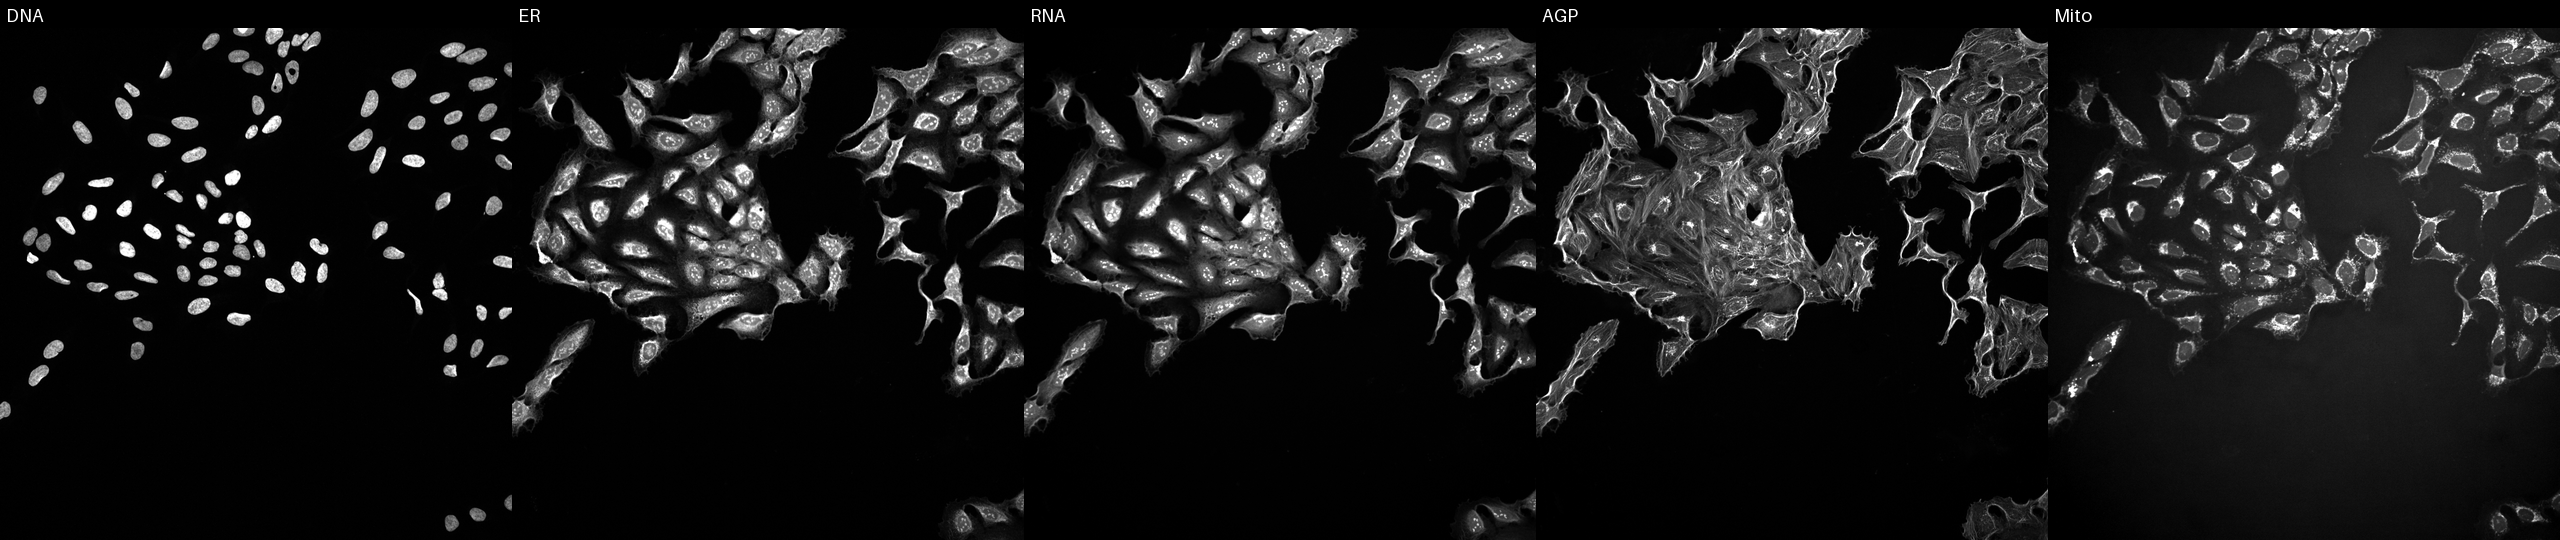
JUMP Cell Painting — TARGET2 plate. U2OS cells treated with a small-molecule compound (InChIKey HSUGRBWQSSZJOP-UHFFFAOYSA-N) [SMILES: COc1ccc(C2Sc3ccccc3N(CCN(C)C)C(=O)C2OC(C)=O)cc1] (JUMP id JCP2022_032357). Channels (left→right): DNA (nuclei); ER (endoplasmic reticulum); RNA (nucleoli and cytoplasmic RNA); AGP (actin cytoskeleton, Golgi, and plasma membrane); Mito (mitochondria).